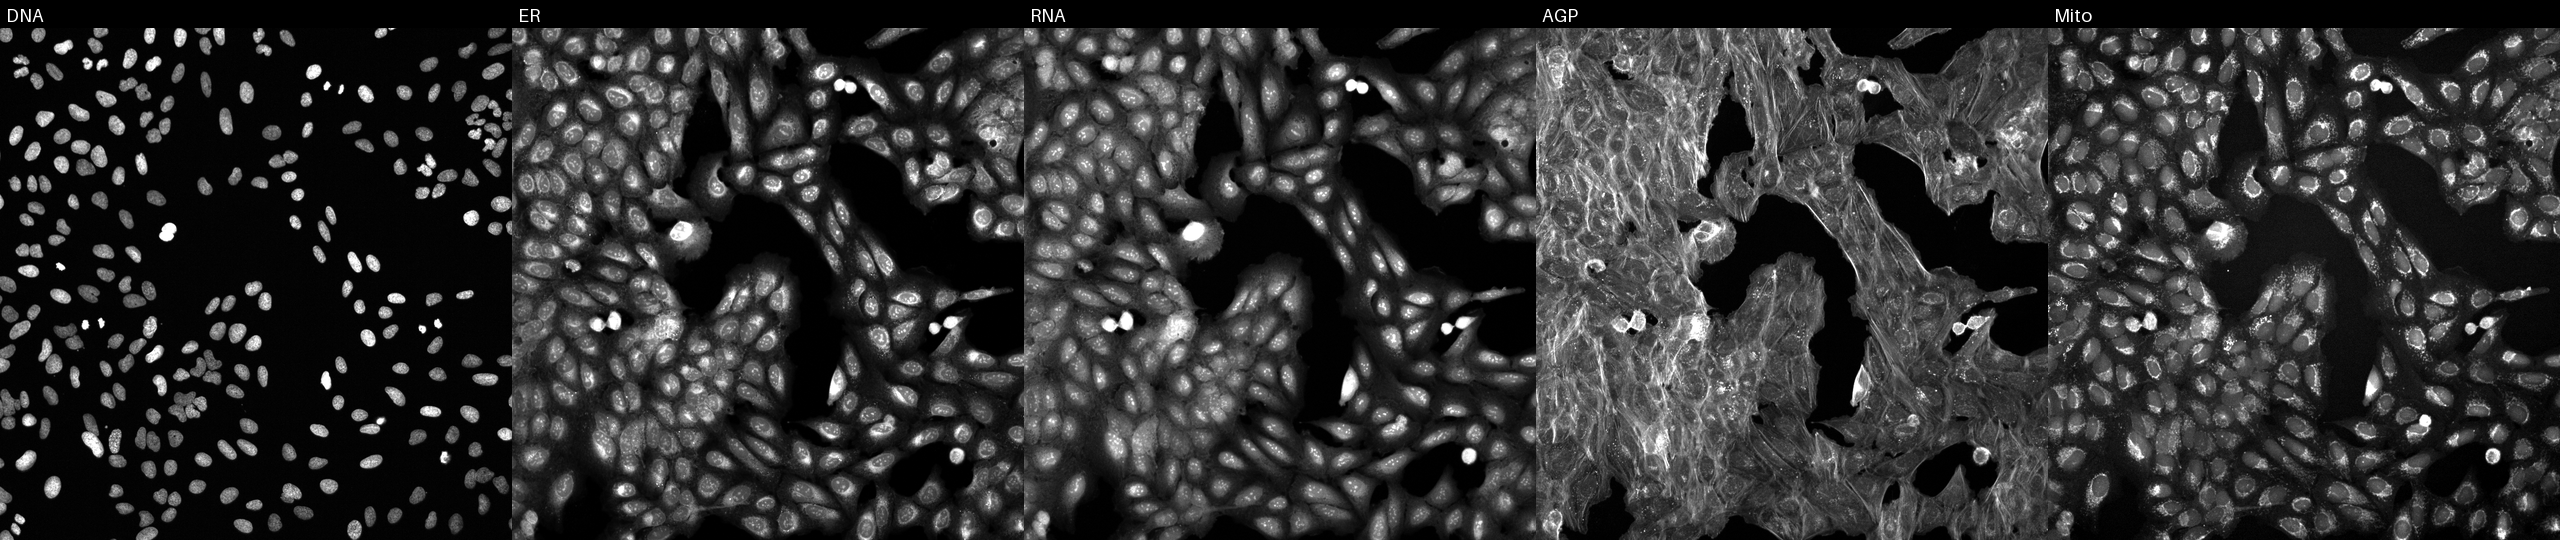
U2OS cells, Cell Painting assay, perturbed with a small-molecule compound (JUMP id JCP2022_077671). Channels (left→right): DNA (nuclei); ER (endoplasmic reticulum); RNA (nucleoli and cytoplasmic RNA); AGP (actin cytoskeleton, Golgi, and plasma membrane); Mito (mitochondria). Each panel is percentile-stretched 16-bit fluorescence.